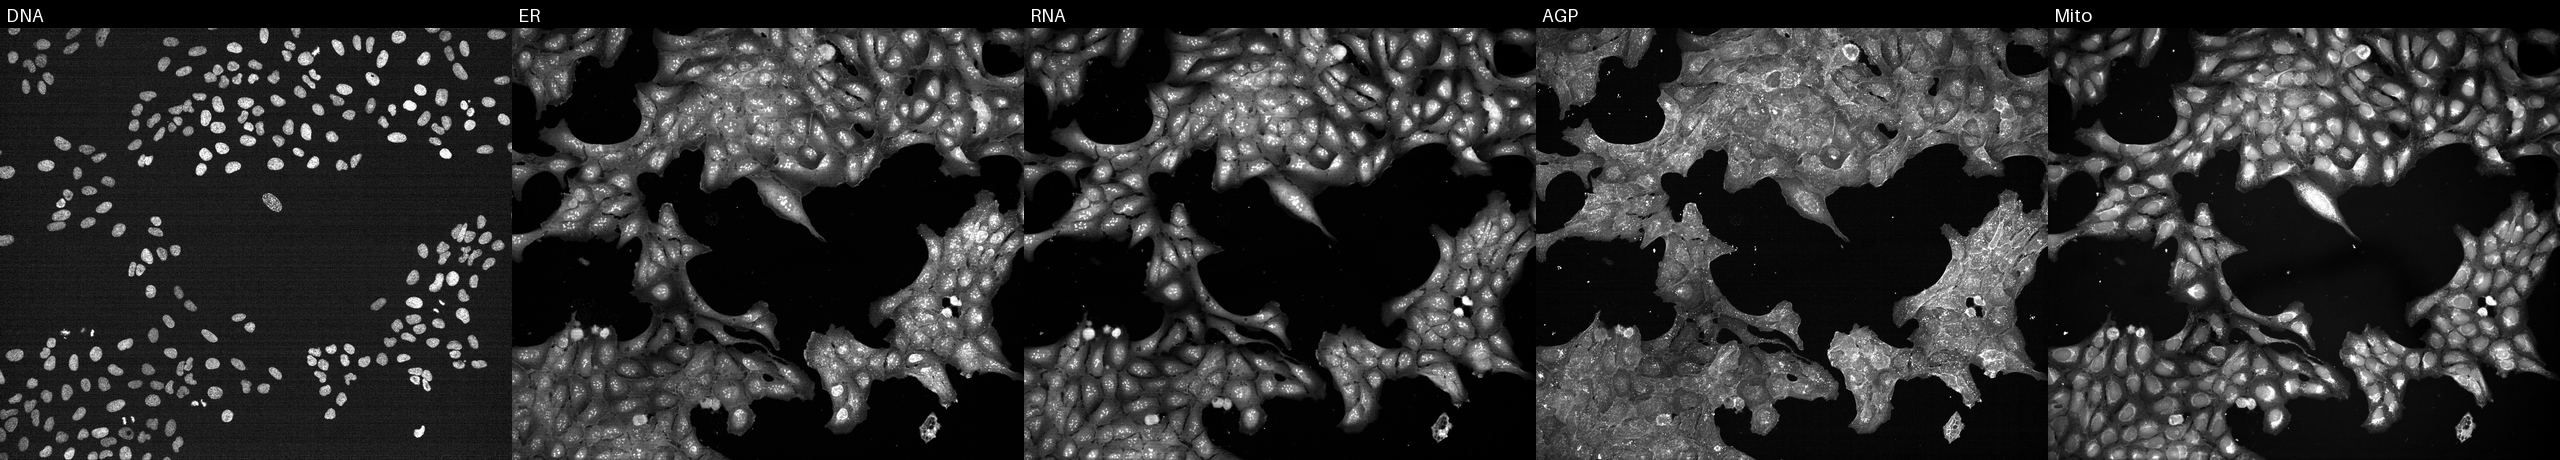
U2OS cells, Cell Painting assay, treated with a small-molecule compound [SMILES: CCCCC(NC(=O)C(Cc1cn(C(=O)OC)c2ccccc12)NC(=O)C(CC(C)(C)C)NC(=O)N1C(C)CCCC1C)C(=O)O] (JUMP id JCP2022_050830). Panels show, left to right, DNA (nuclei); ER (endoplasmic reticulum); RNA (nucleoli and cytoplasmic RNA); AGP (actin cytoskeleton, Golgi, and plasma membrane); Mito (mitochondria). Each panel is percentile-stretched 16-bit fluorescence. Source 7, plate CP1-SC1-25, well F09.